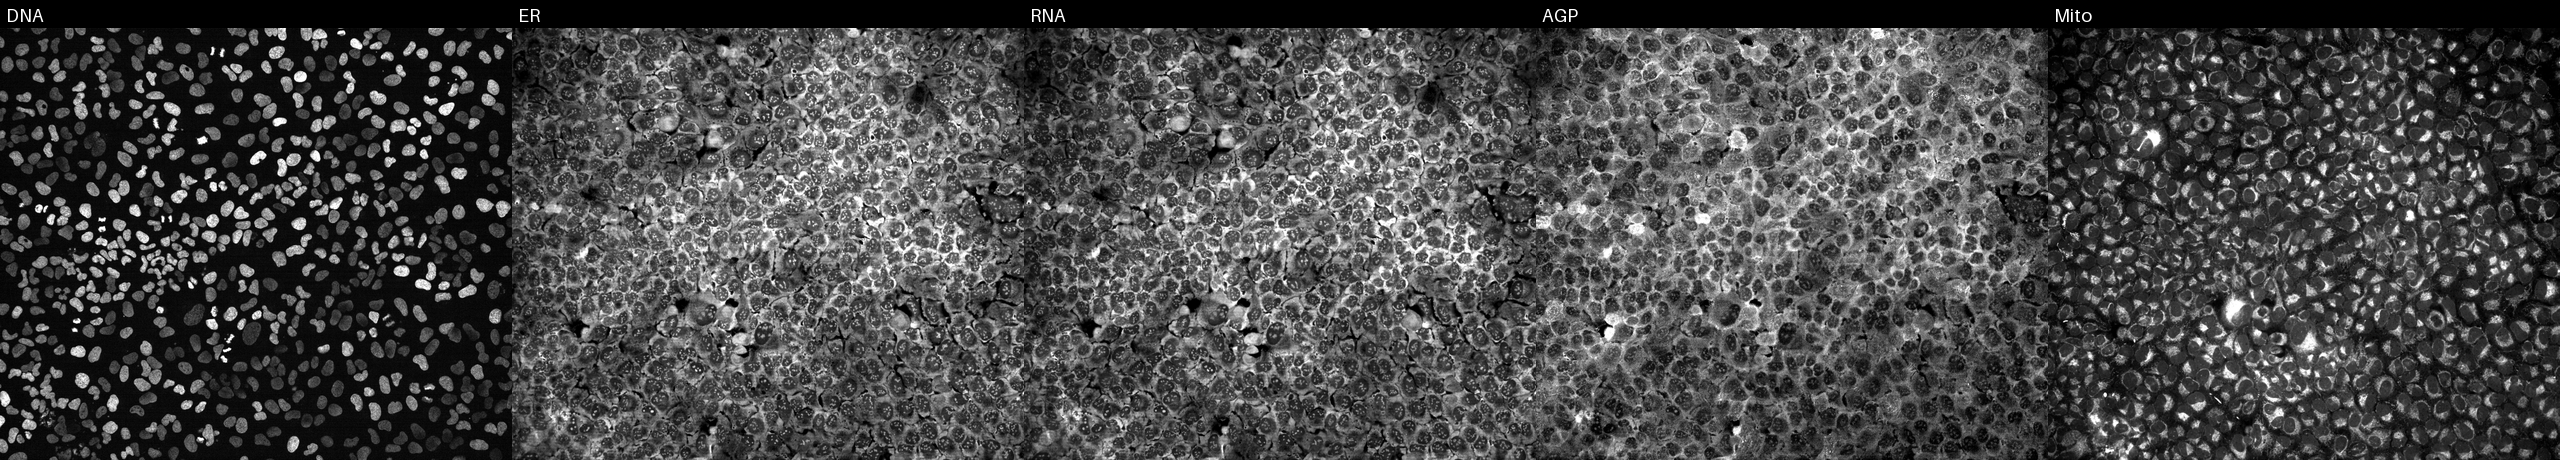
High-content fluorescence microscopy (Cell Painting). Cell line: U2OS. Perturbation: with NUBP2 knocked out by CRISPR. From left to right: Hoechst 33342, concanavalin A, SYTO 14, phalloidin and WGA, MitoTracker.